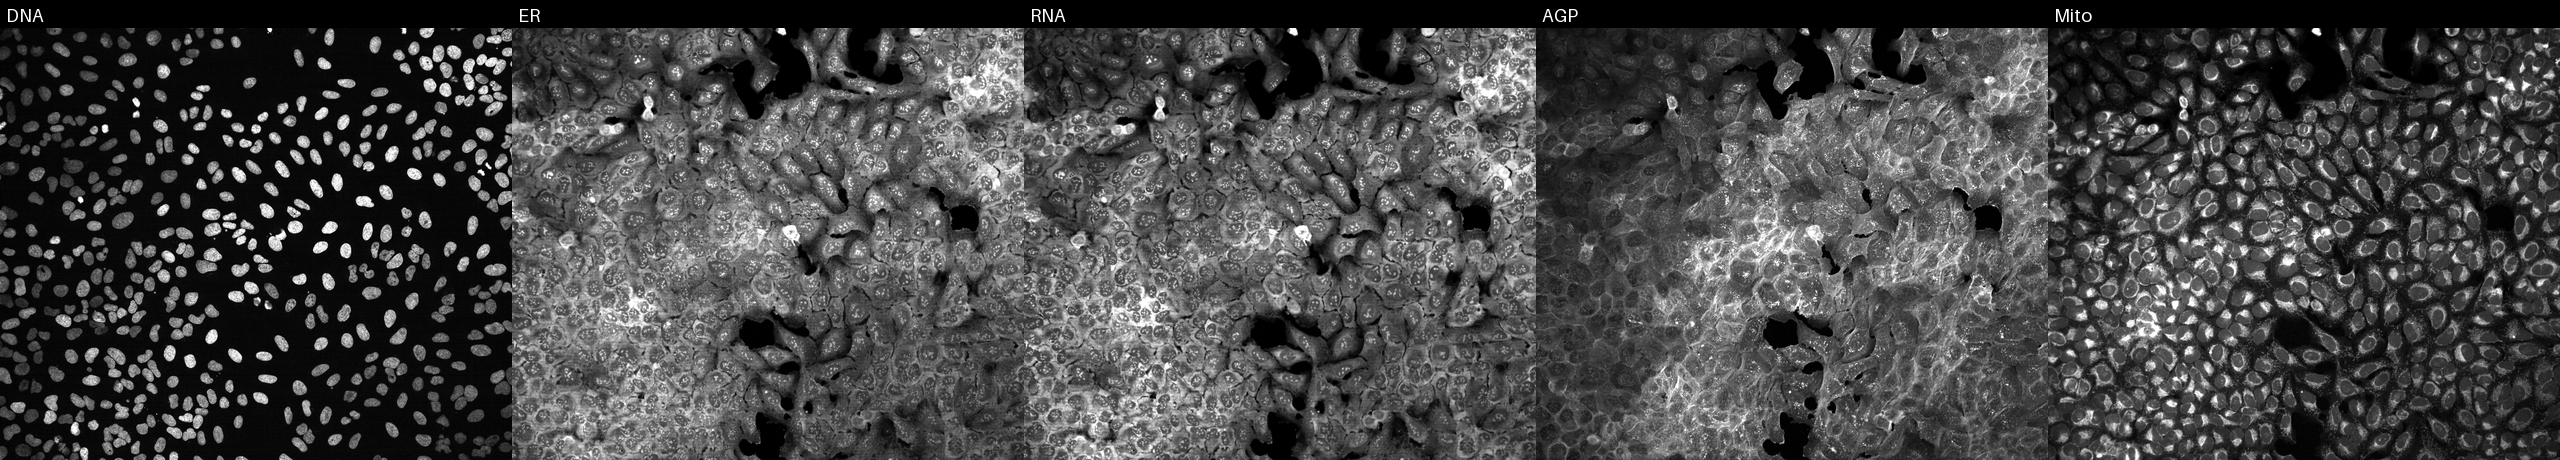
Five-channel Cell Painting image of U2OS cells with a non-targeting CRISPR guide (negative control). Channels (left→right): Hoechst 33342, concanavalin A, SYTO 14, phalloidin and WGA, MitoTracker.